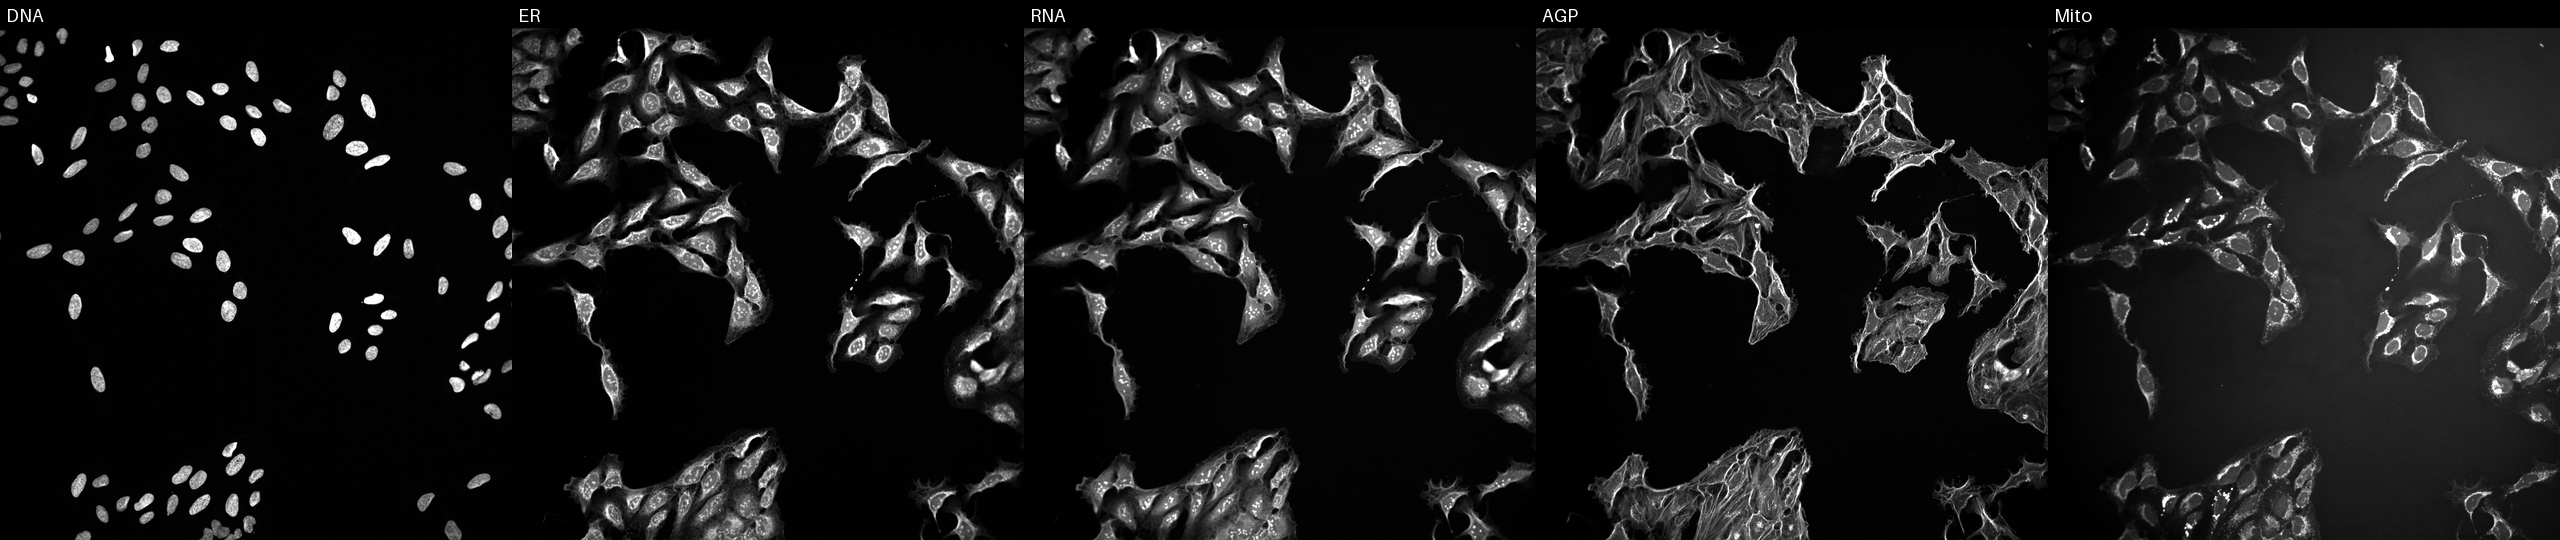
Channels (left→right): DNA (nuclei); ER (endoplasmic reticulum); RNA (nucleoli and cytoplasmic RNA); AGP (actin cytoskeleton, Golgi, and plasma membrane); Mito (mitochondria). U2OS osteosarcoma cells exposed to DMSO alone as a negative control. Cell Painting assay, JUMP-CP dataset. Source 10, plate Dest210727-153003, well N20.